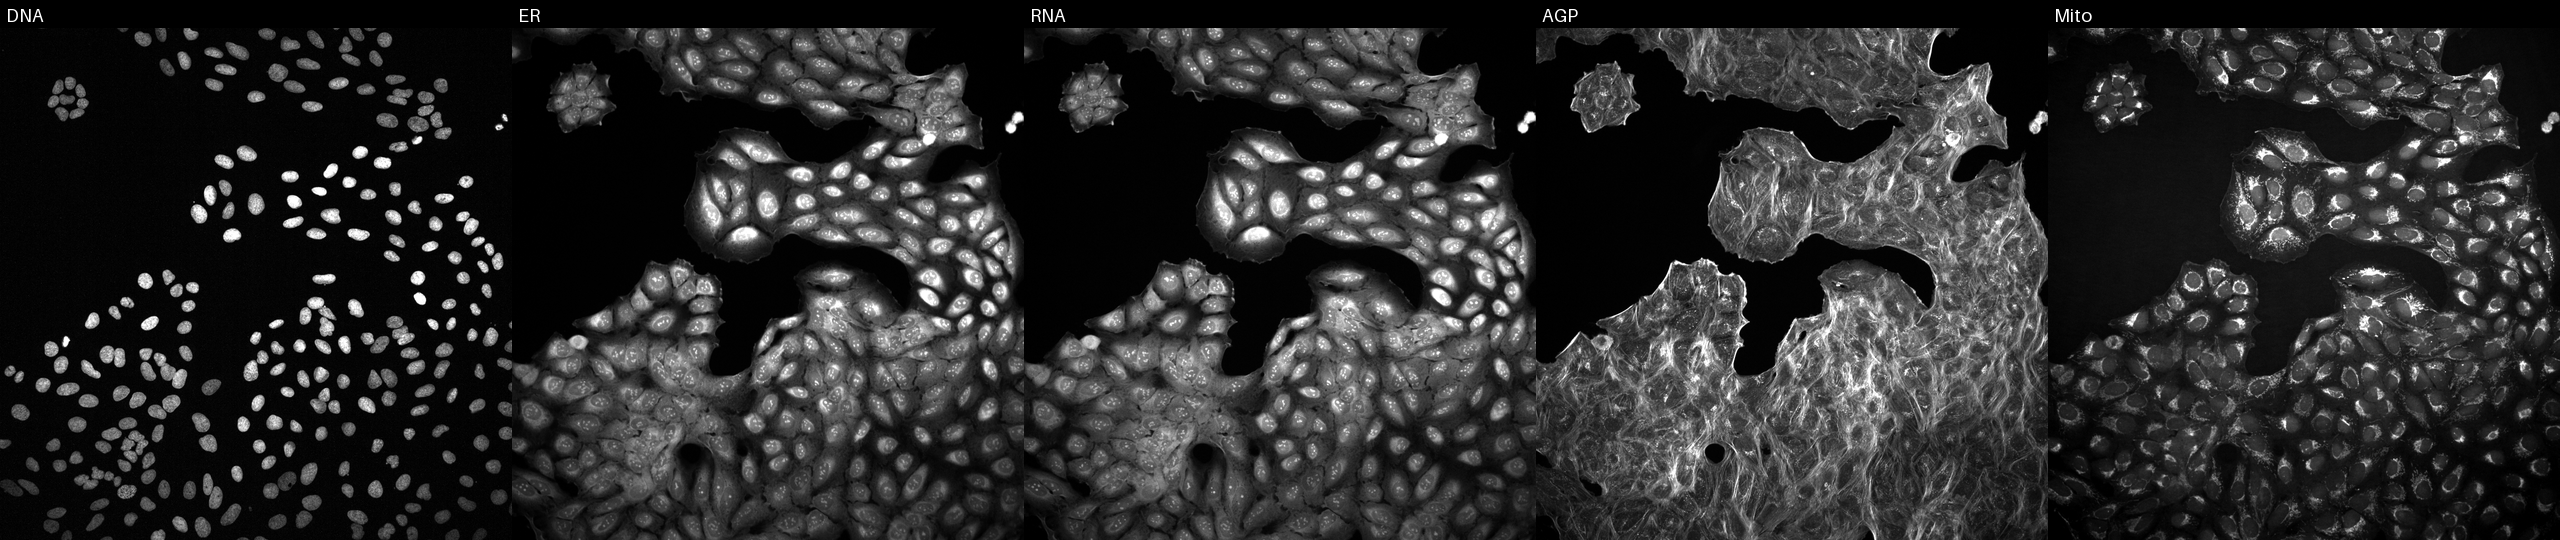
The five panels, left to right, show DNA, ER, RNA, AGP, and Mito. U2OS osteosarcoma cells with an unidentified perturbation (not annotated in JUMP metadata). Cell Painting assay, JUMP-CP dataset.